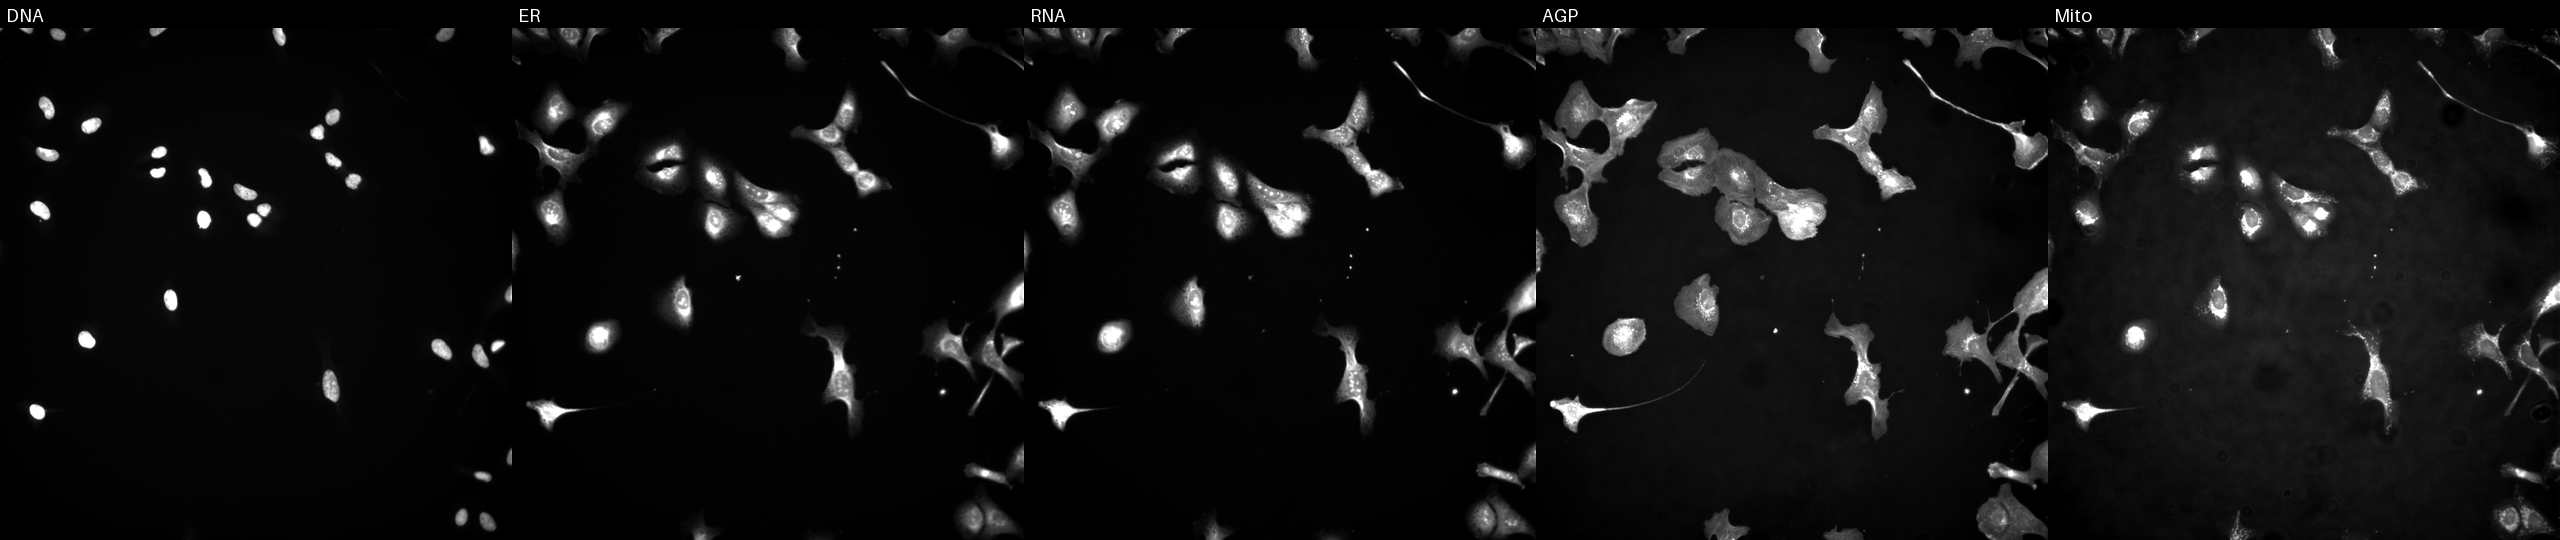
High-content fluorescence microscopy (Cell Painting). Cell line: U2OS. Perturbation: overexpressing MERTK via ORF transduction (JUMP id JCP2022_913984). From left to right: DNA (nuclei); ER (endoplasmic reticulum); RNA (nucleoli and cytoplasmic RNA); AGP (actin cytoskeleton, Golgi, and plasma membrane); Mito (mitochondria). Source 4, plate BR00123945, well M18.